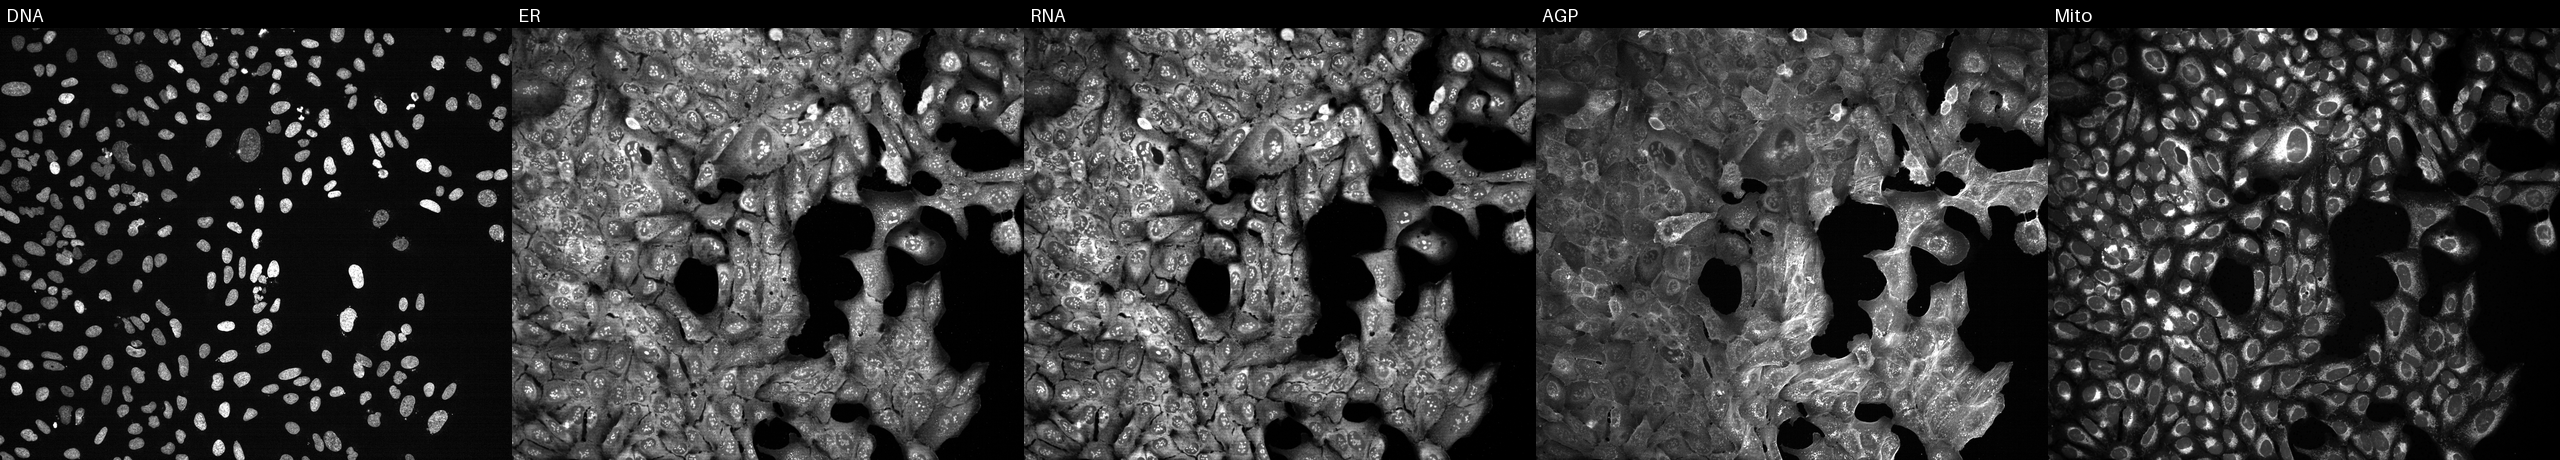
JUMP Cell Painting — CRISPR plate. U2OS cells following CRISPR knockout of F2. Panels show, left to right, Hoechst 33342, concanavalin A, SYTO 14, phalloidin and WGA, MitoTracker.